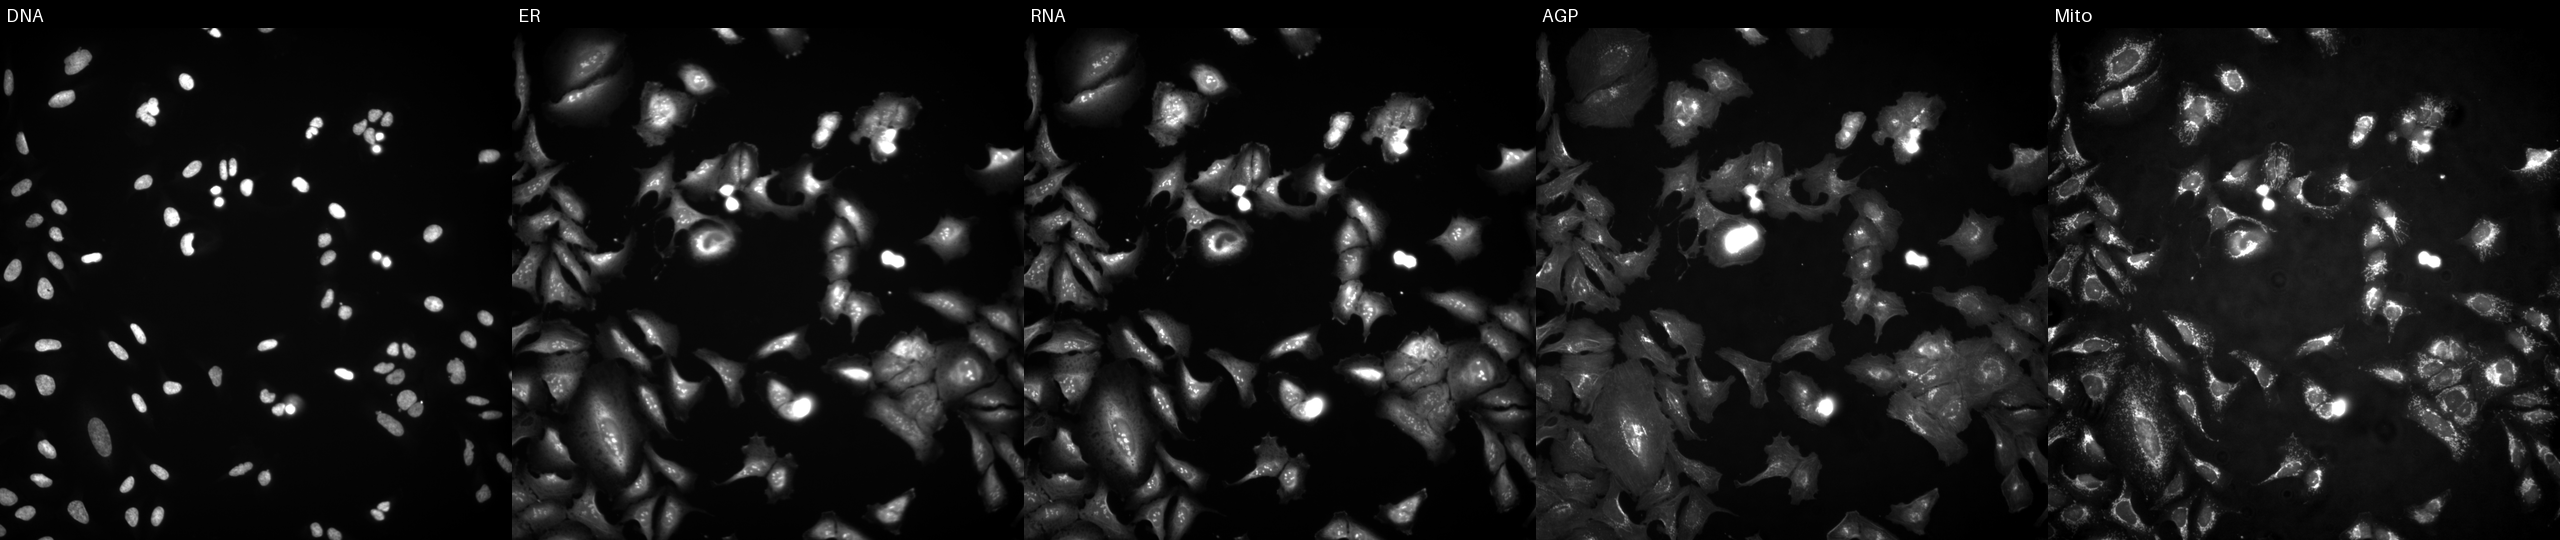
This image strip shows the five Cell Painting channels for a single field of U2OS cells overexpressing PRDM4 via ORF transduction. Panels show, left to right, DNA (nuclei); ER (endoplasmic reticulum); RNA (nucleoli and cytoplasmic RNA); AGP (actin cytoskeleton, Golgi, and plasma membrane); Mito (mitochondria).